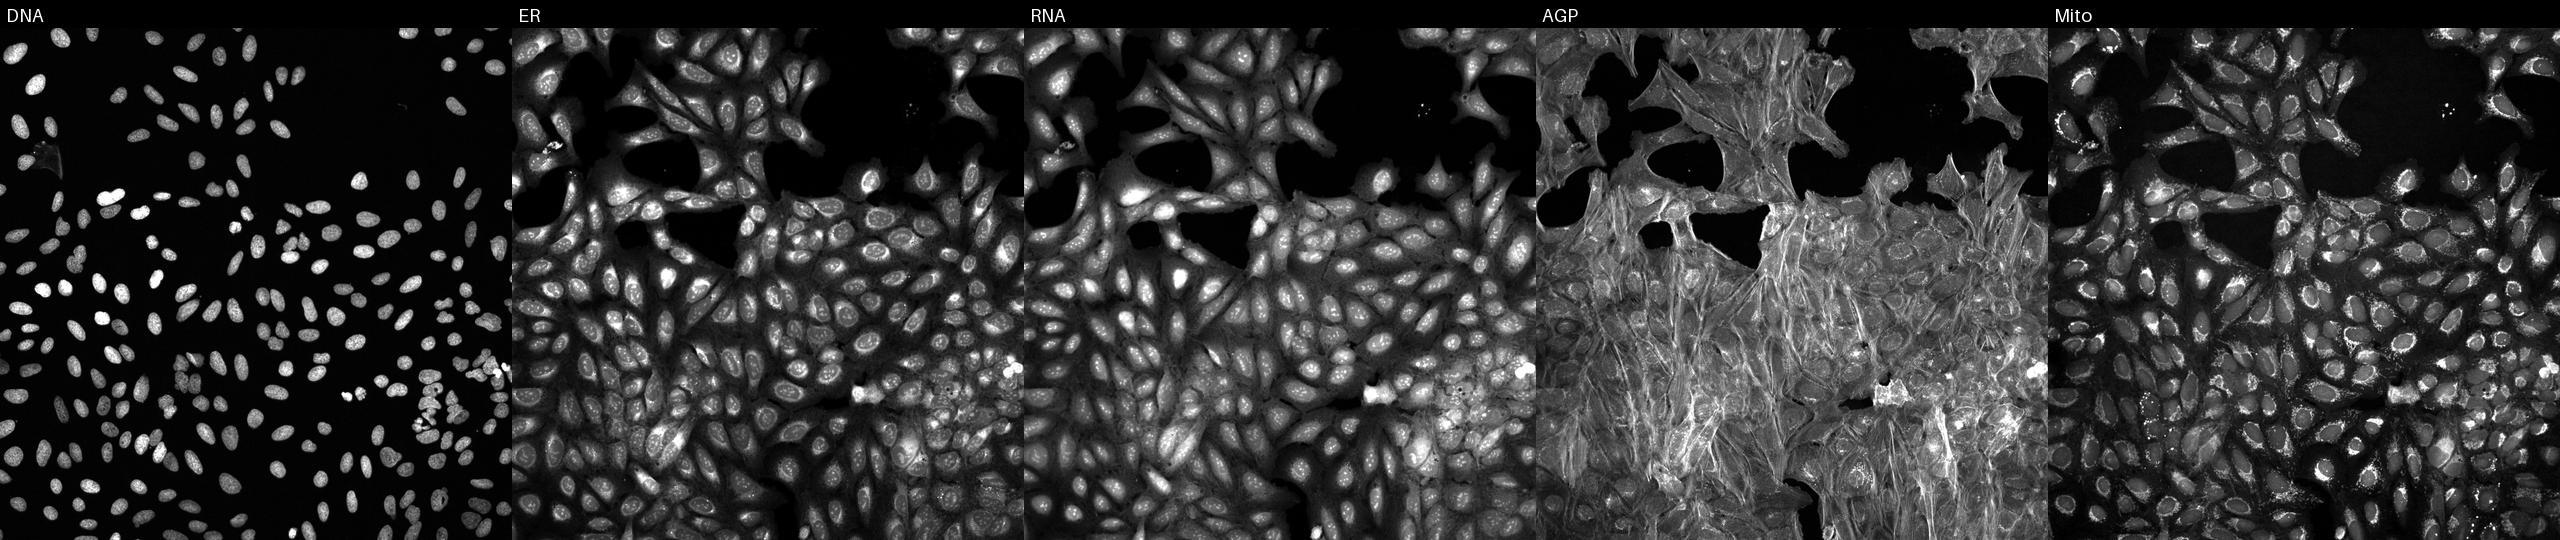
High-content fluorescence microscopy (Cell Painting). Cell line: U2OS. Perturbation: treated with a small-molecule compound (InChIKey VDQLKIBLTMPAHI-UHFFFAOYSA-N) (JUMP id JCP2022_093289). Panels show, left to right, Hoechst 33342, concanavalin A, SYTO 14, phalloidin and WGA, MitoTracker. Source 6, plate 110000294901, well B03.